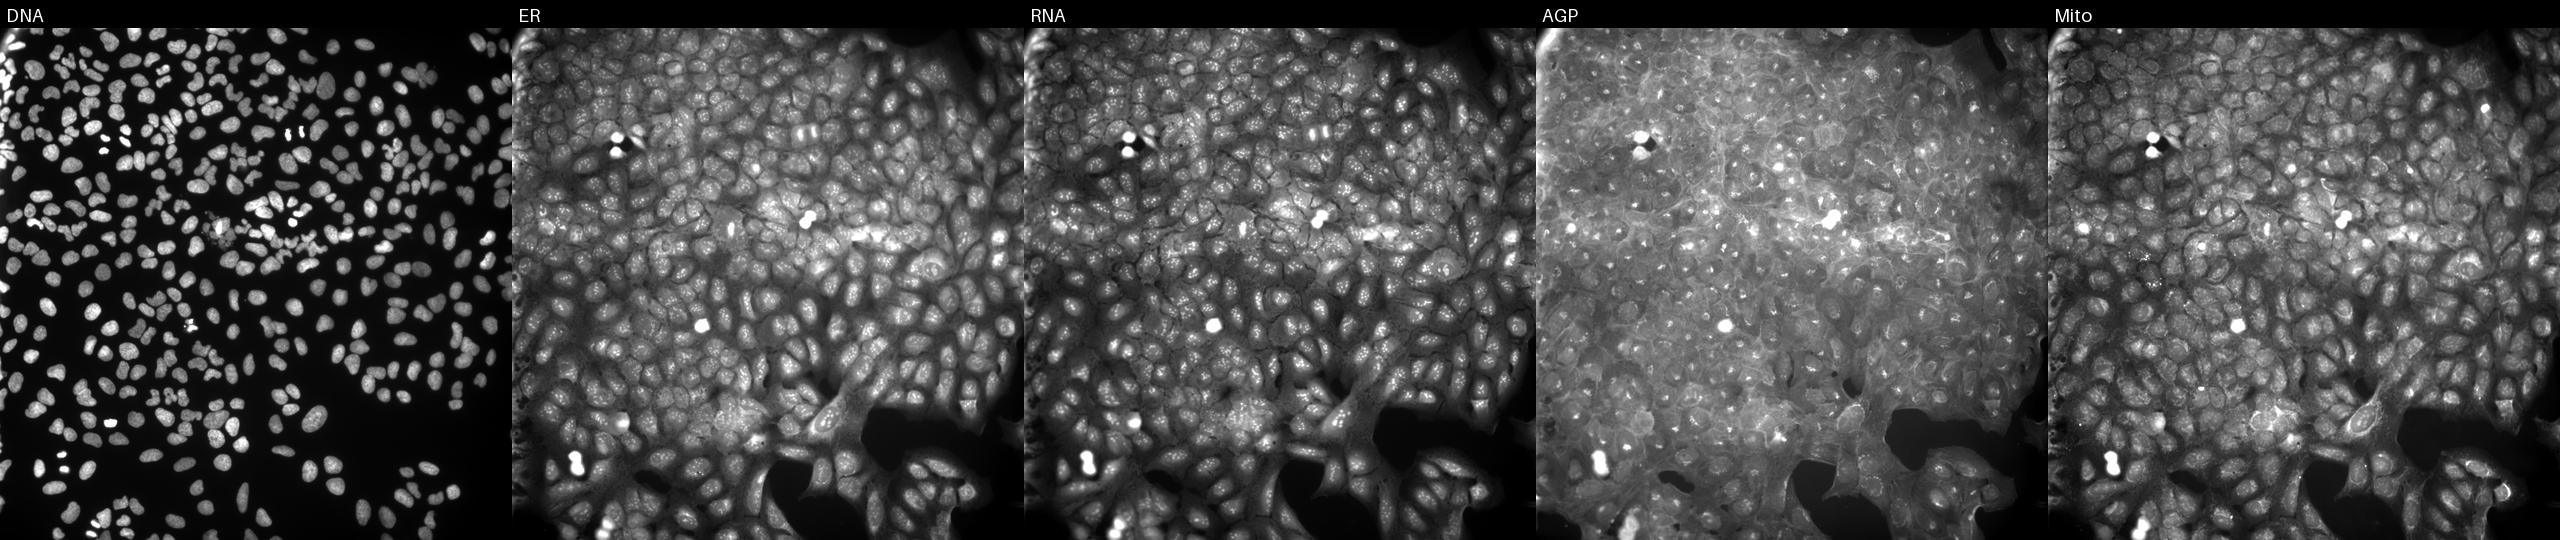
Five-channel Cell Painting image of U2OS cells treated with a small-molecule compound (InChIKey FUOCUISHQOYNHP-UHFFFAOYSA-N). From left to right: DNA, ER, RNA, AGP, and Mito.